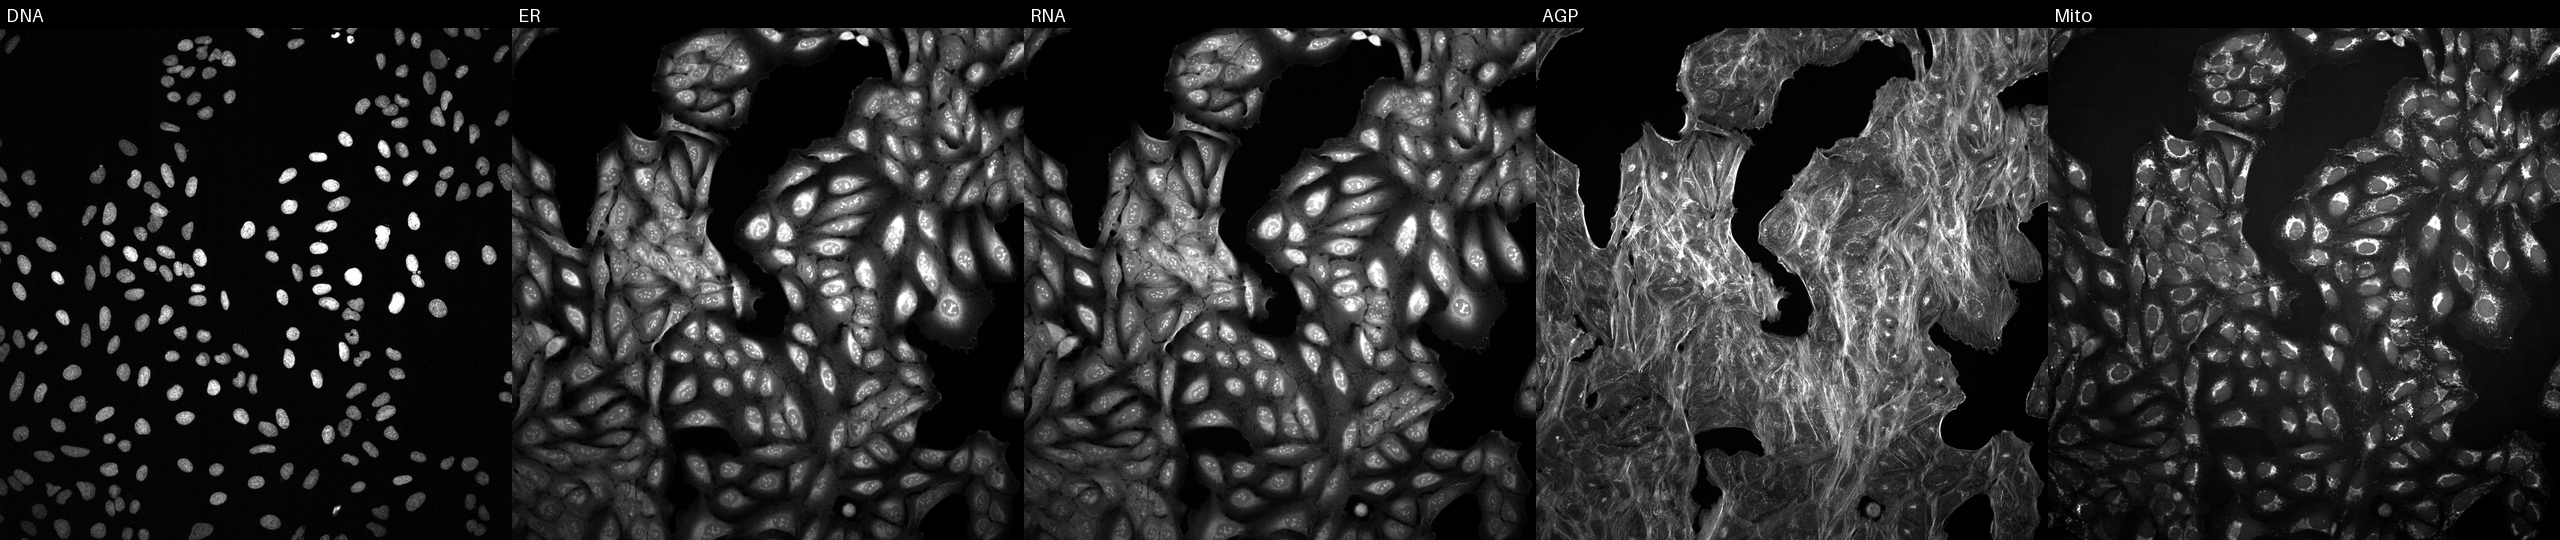
This image strip shows the five Cell Painting channels for a single field of U2OS cells perturbed with a small-molecule compound (InChIKey BSQBPNNVNUWWKY-UHFFFAOYSA-N). Panels show, left to right, DNA, ER, RNA, AGP, and Mito.